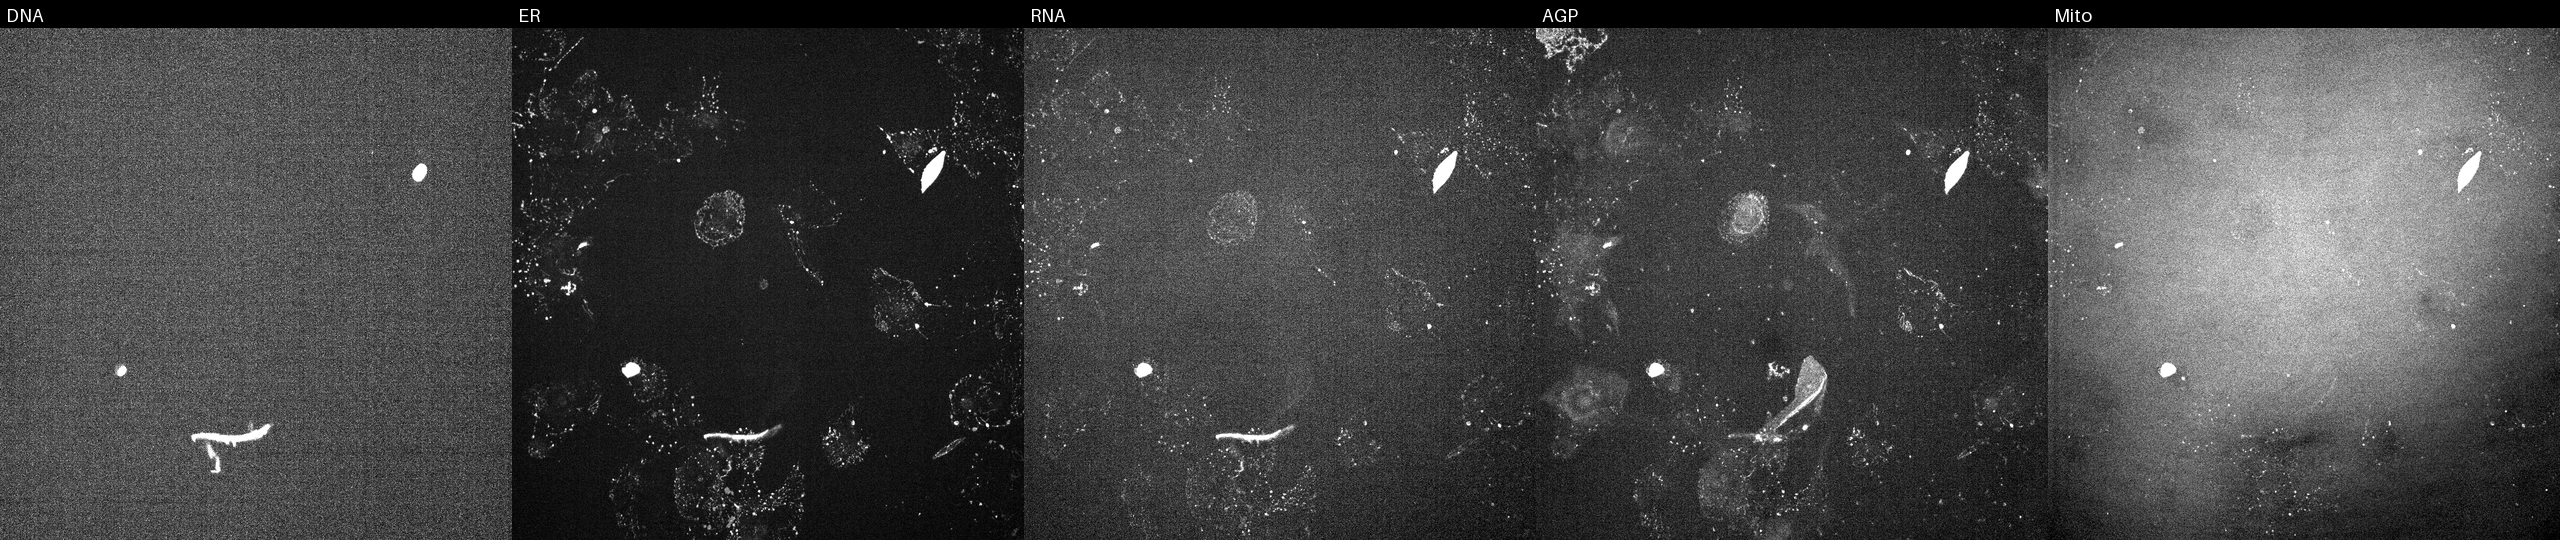
The five panels, left to right, show Hoechst 33342, concanavalin A, SYTO 14, phalloidin and WGA, MitoTracker. U2OS osteosarcoma cells perturbed with a small-molecule compound (InChIKey DUKQPWDVIZDABV-UHFFFAOYSA-N) (JUMP id JCP2022_018280). Cell Painting assay, JUMP-CP dataset. Source 6, plate 110000293081, well D08.